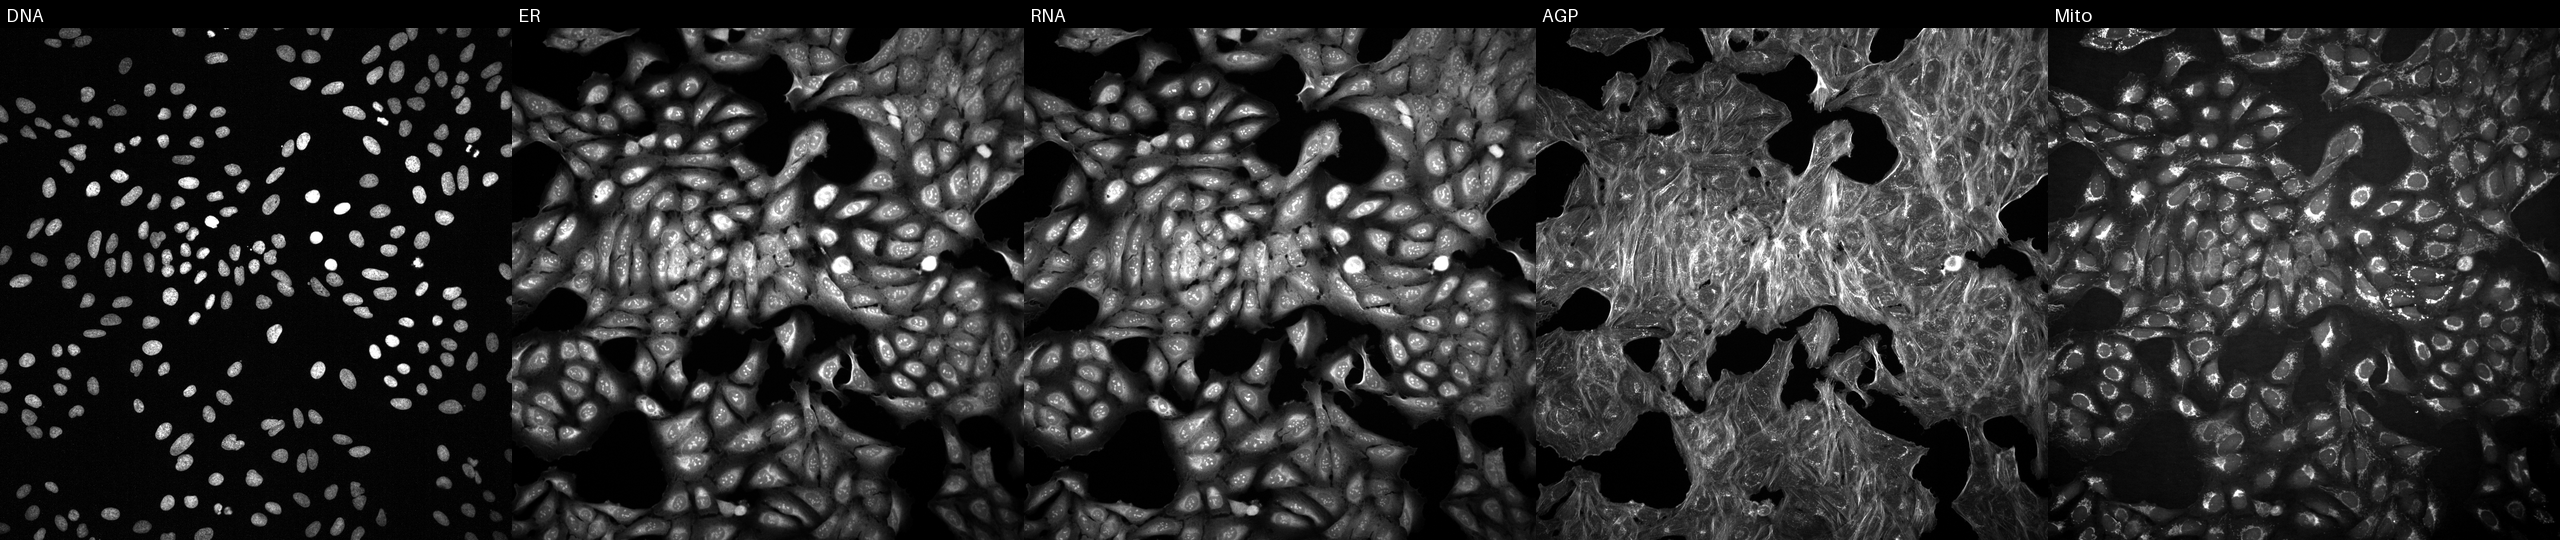
High-content fluorescence microscopy (Cell Painting). Cell line: U2OS. Perturbation: exposed to a small-molecule compound (InChIKey MNXYVHHENBRZLF-UHFFFAOYSA-N). Panels show, left to right, DNA (nuclei); ER (endoplasmic reticulum); RNA (nucleoli and cytoplasmic RNA); AGP (actin cytoskeleton, Golgi, and plasma membrane); Mito (mitochondria). Source 2, plate 1053601763, well C20.